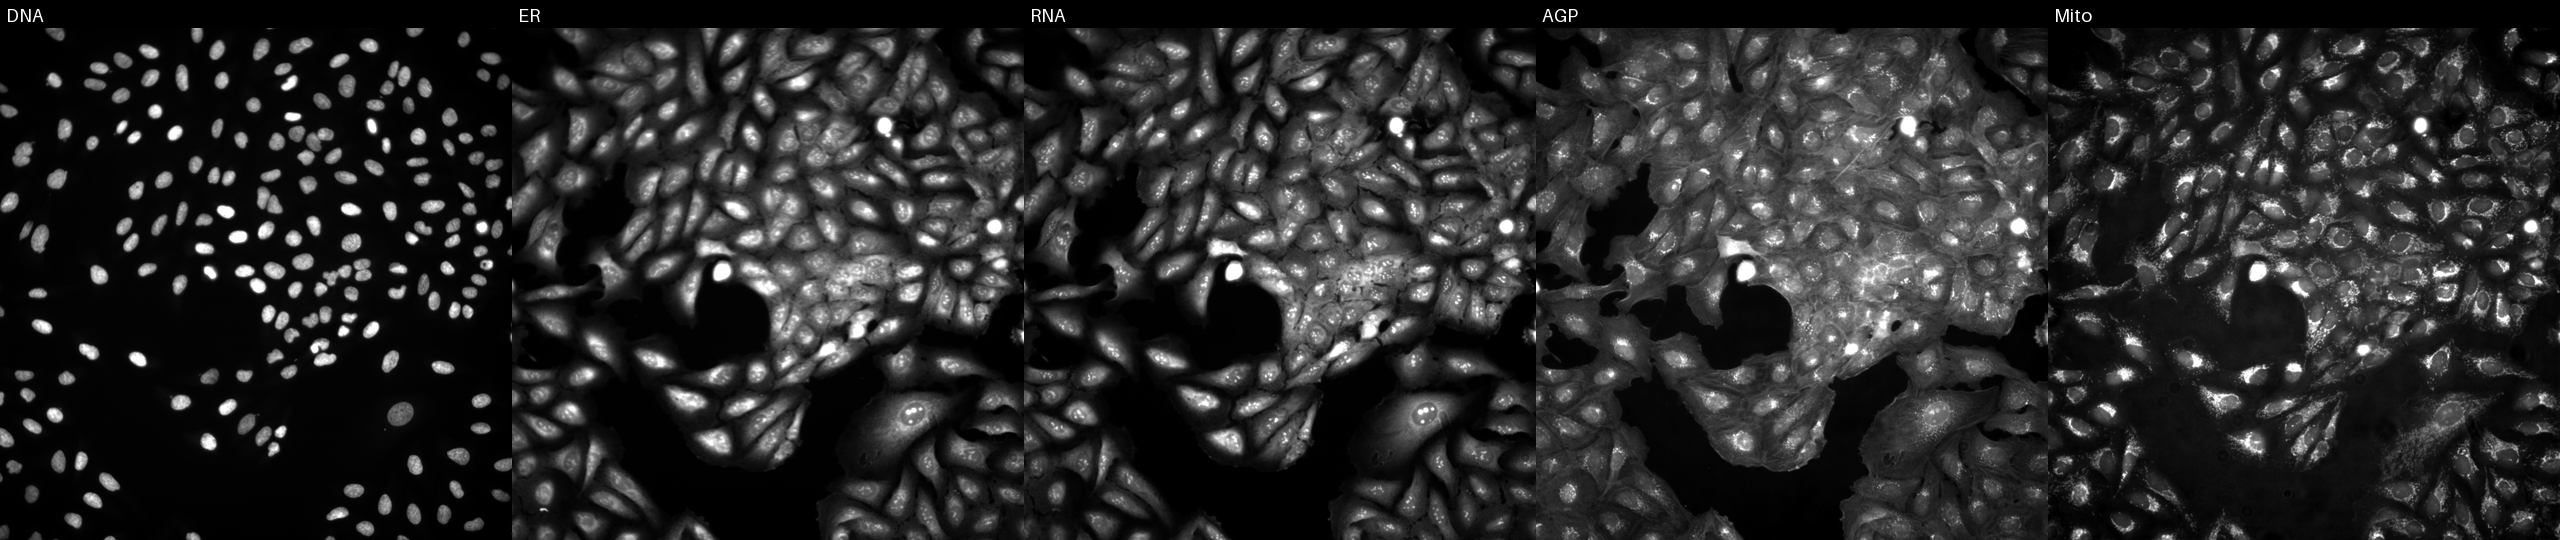
This image strip shows the five Cell Painting channels for a single field of U2OS cells in an empty control well (no perturbation) (JUMP id JCP2022_999999). From left to right: Hoechst 33342, concanavalin A, SYTO 14, phalloidin and WGA, MitoTracker.